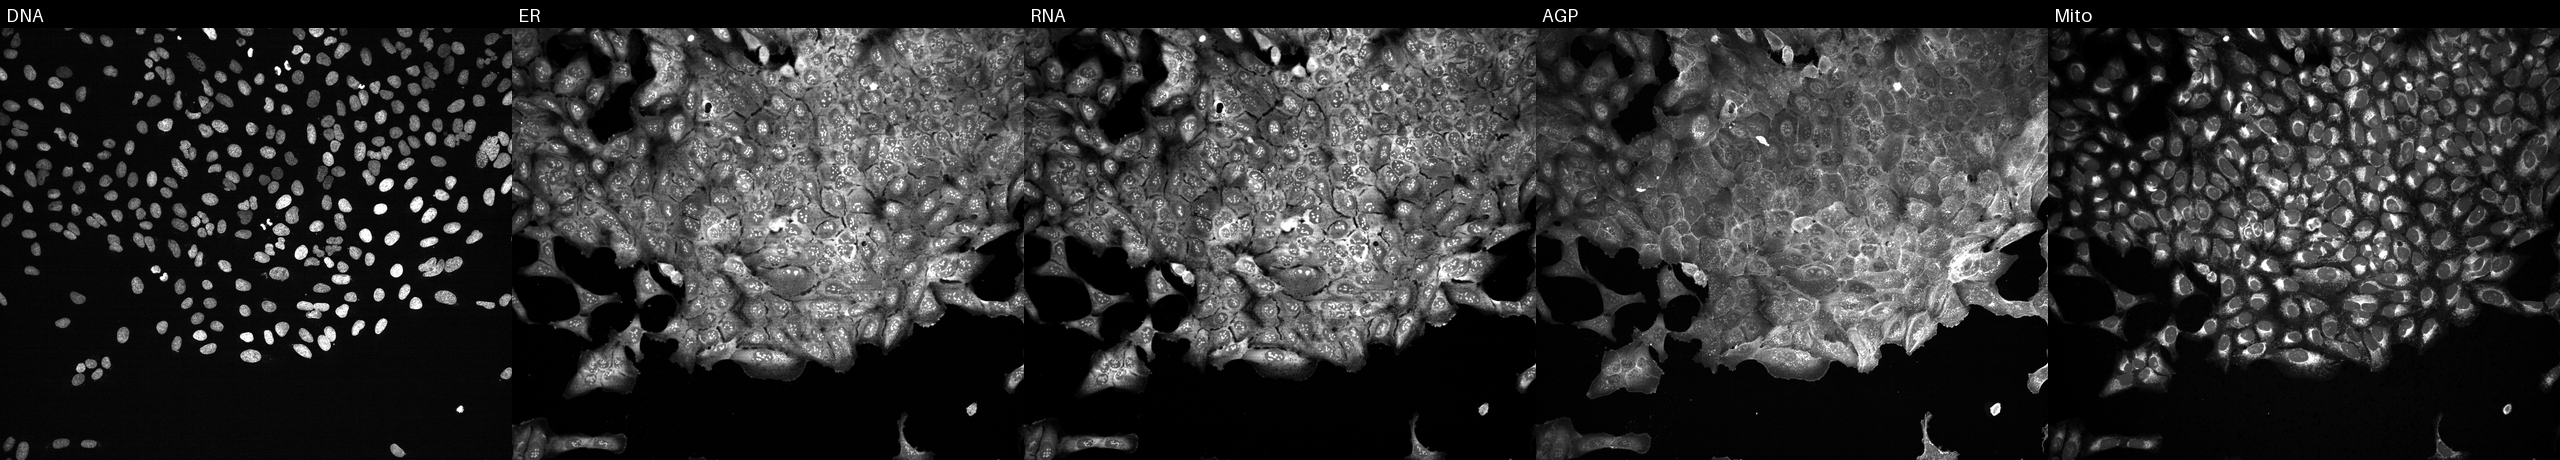
High-content fluorescence microscopy (Cell Painting). Cell line: U2OS. Perturbation: following CRISPR knockout of LAP3 (JUMP id JCP2022_803776). From left to right: Hoechst 33342, concanavalin A, SYTO 14, phalloidin and WGA, MitoTracker.